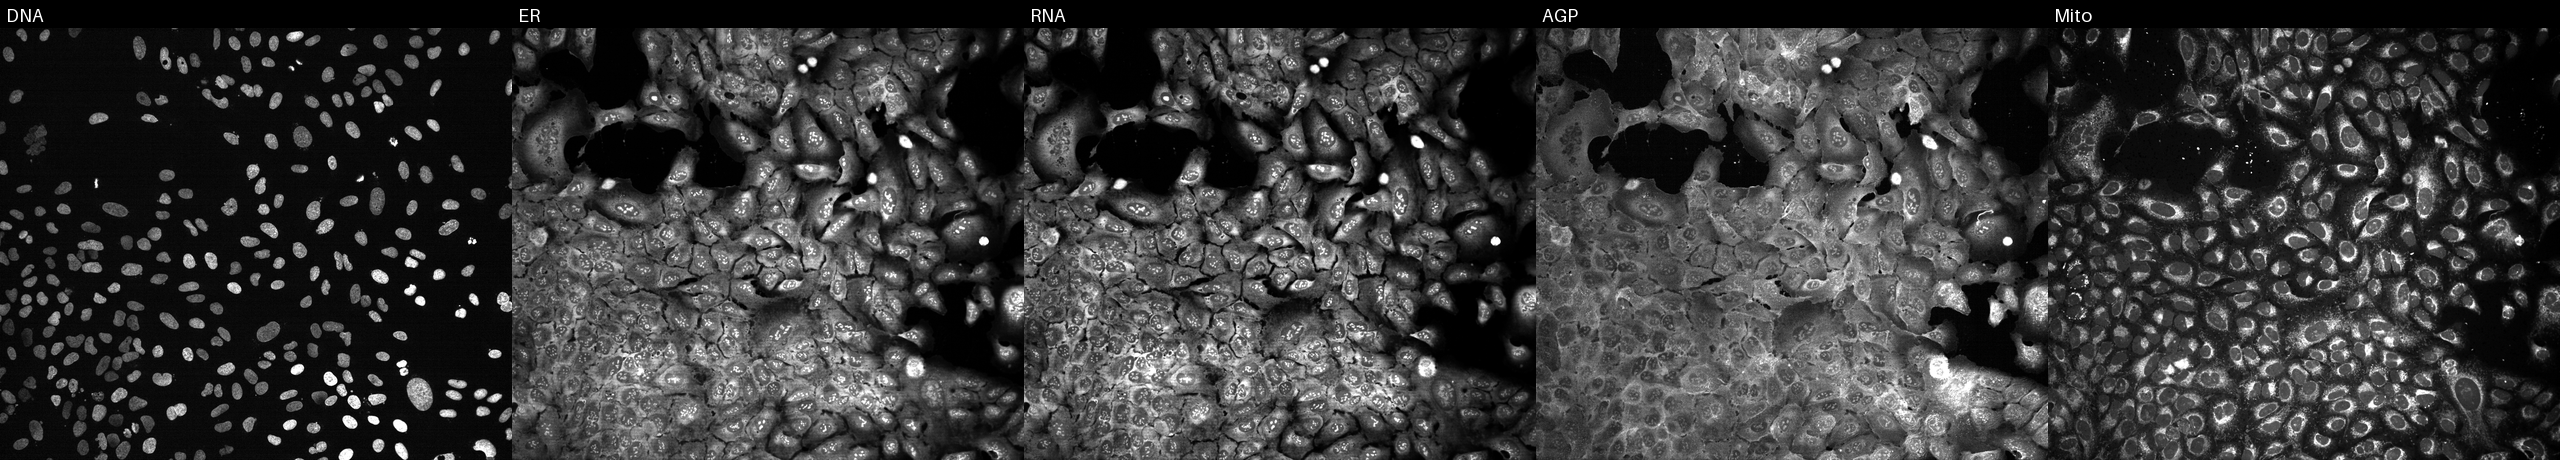
High-content fluorescence microscopy (Cell Painting). Cell line: U2OS. Perturbation: following CRISPR knockout of TAZ (JUMP id JCP2022_806962). From left to right: Hoechst 33342, concanavalin A, SYTO 14, phalloidin and WGA, MitoTracker.